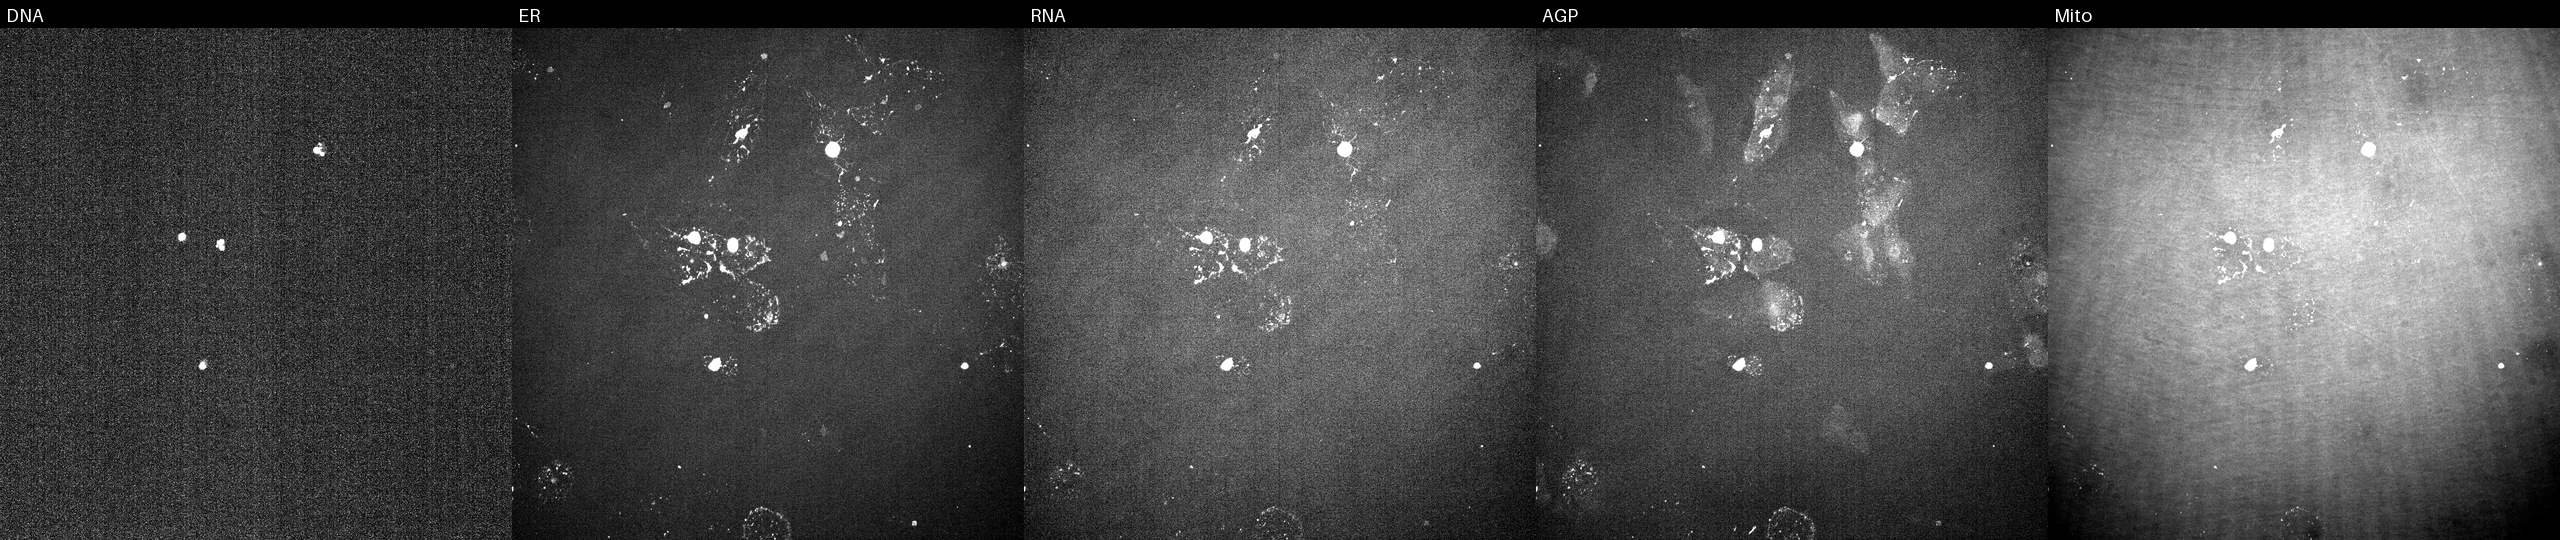
High-content fluorescence microscopy (Cell Painting). Cell line: U2OS. Perturbation: perturbed with a small-molecule compound (InChIKey RXWNCPJZOCPEPQ-UHFFFAOYSA-N) (JUMP id JCP2022_081430). Channels (left→right): DNA, ER, RNA, AGP, and Mito.